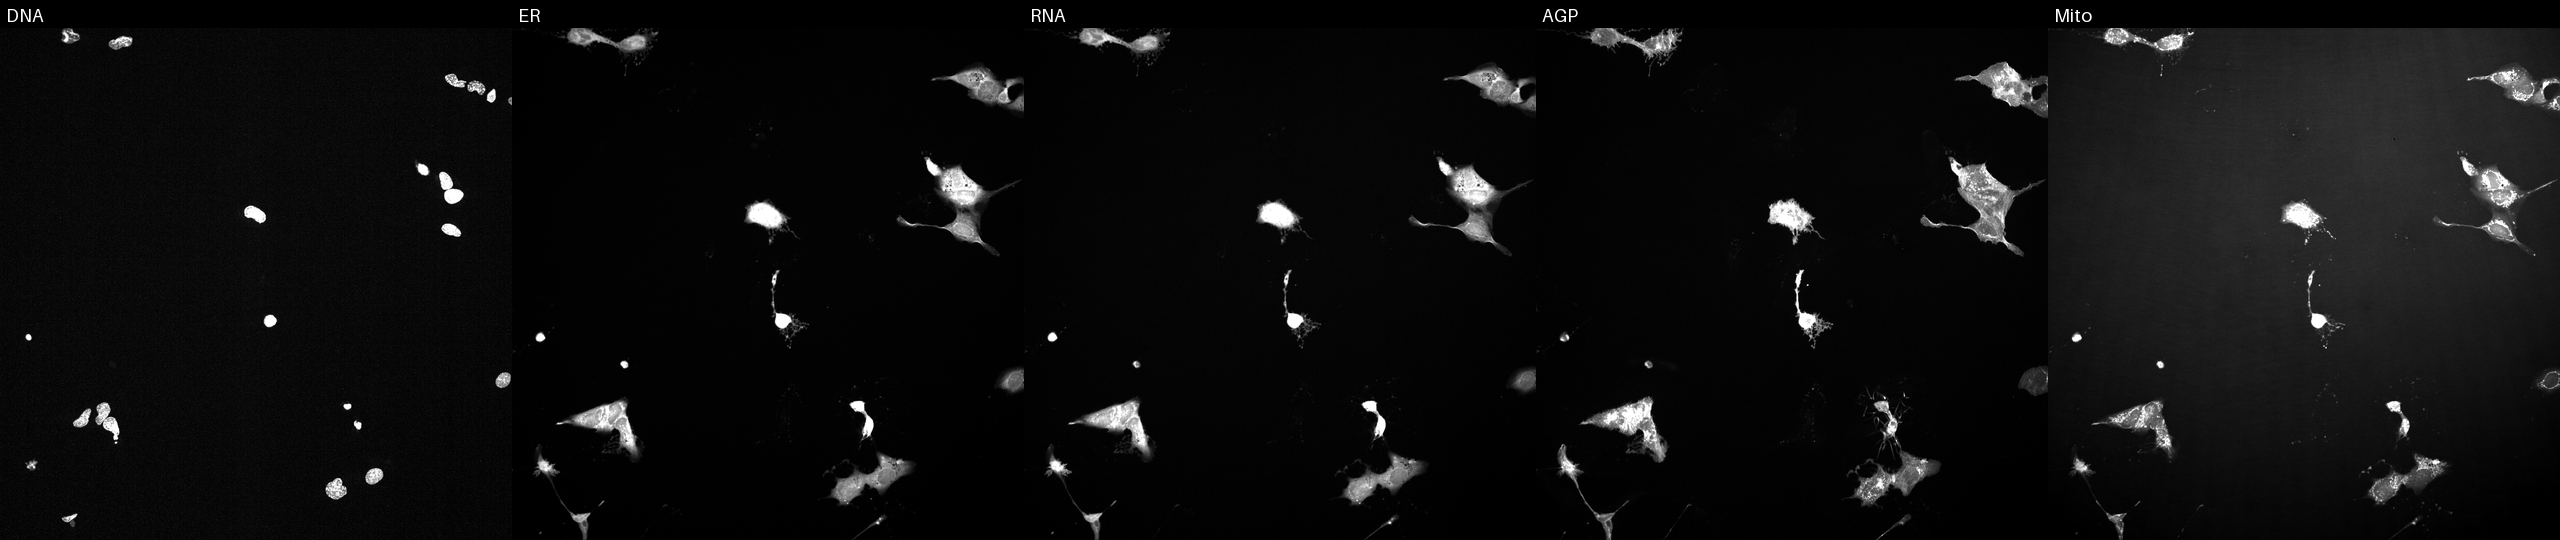
Channels (left→right): DNA (nuclei); ER (endoplasmic reticulum); RNA (nucleoli and cytoplasmic RNA); AGP (actin cytoskeleton, Golgi, and plasma membrane); Mito (mitochondria). U2OS osteosarcoma cells perturbed with a small-molecule compound (InChIKey VXBAJLGYBMTJCY-UHFFFAOYSA-N) (JUMP id JCP2022_096865). Cell Painting assay, JUMP-CP dataset. Source 2, plate 1053597936, well C08.